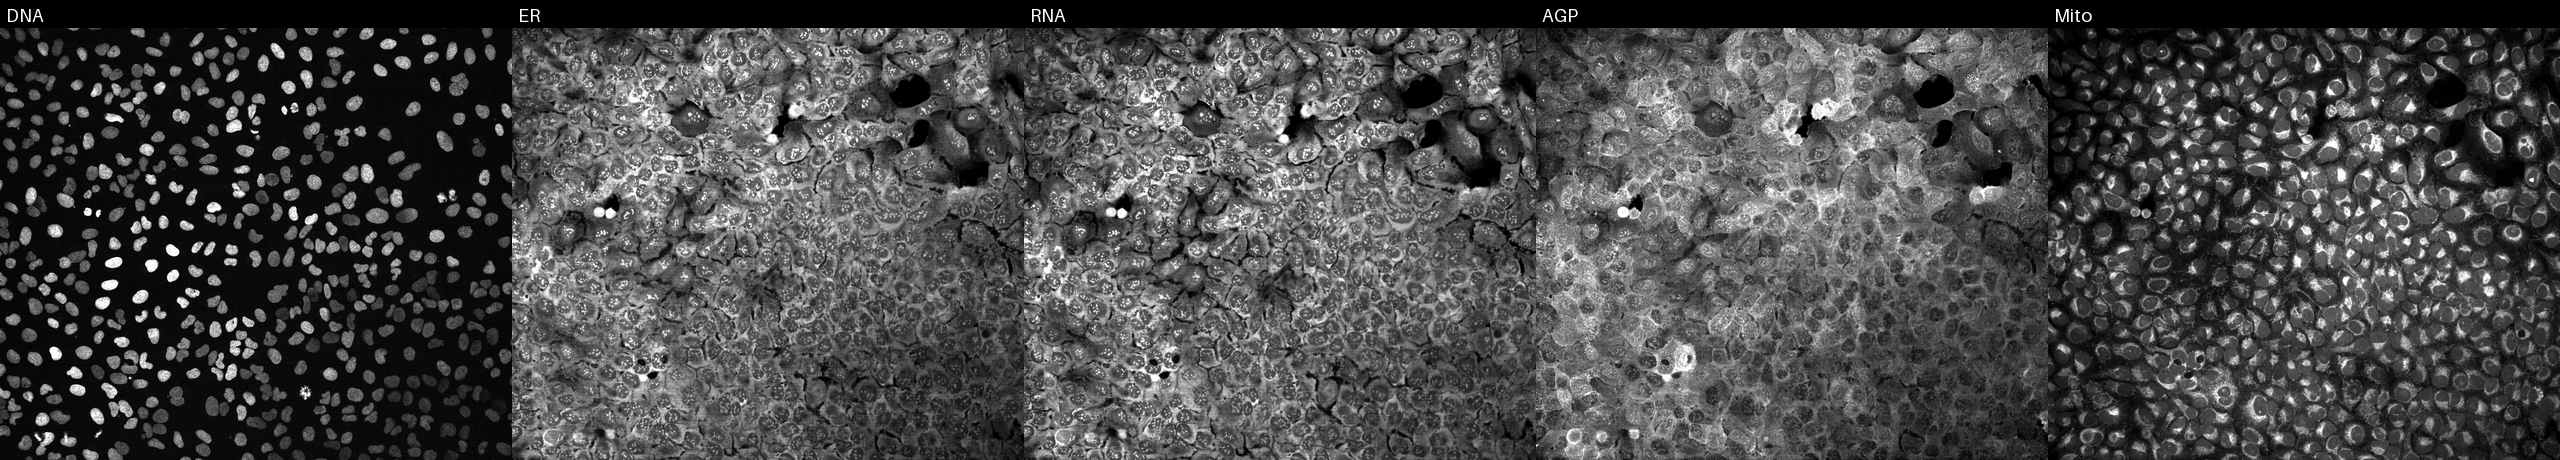
Channels (left→right): DNA, ER, RNA, AGP, and Mito. U2OS osteosarcoma cells with ATP2A3 knocked out by CRISPR (JUMP id JCP2022_800711). Cell Painting assay, JUMP-CP dataset.